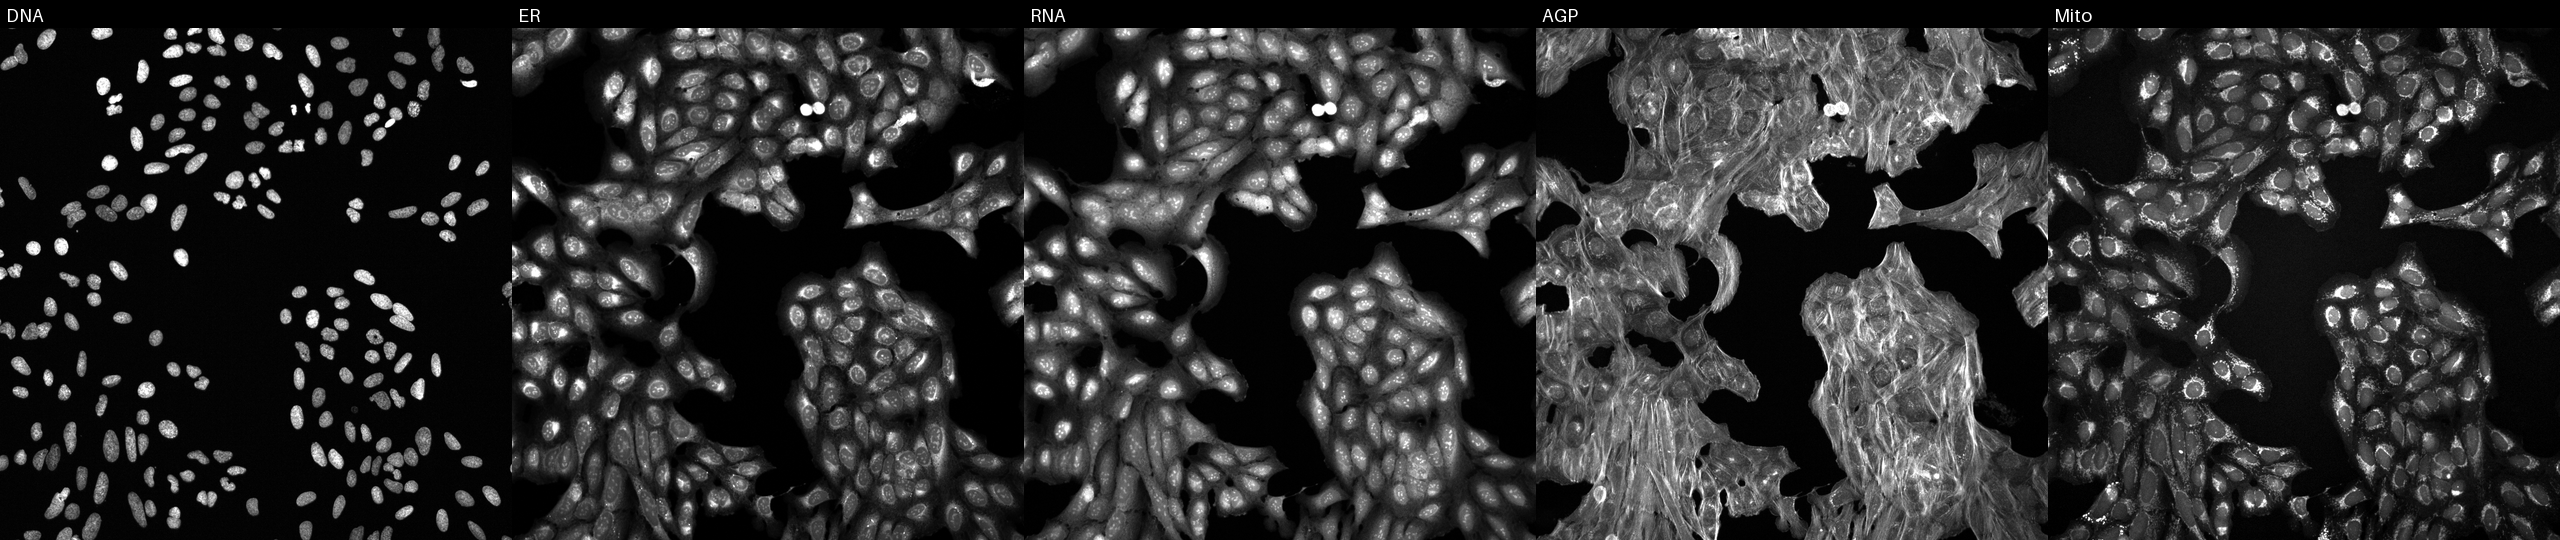
U2OS cells, Cell Painting assay, perturbed with a small-molecule compound (JUMP id JCP2022_073156). Channels (left→right): DNA, ER, RNA, AGP, and Mito. Each panel is percentile-stretched 16-bit fluorescence.